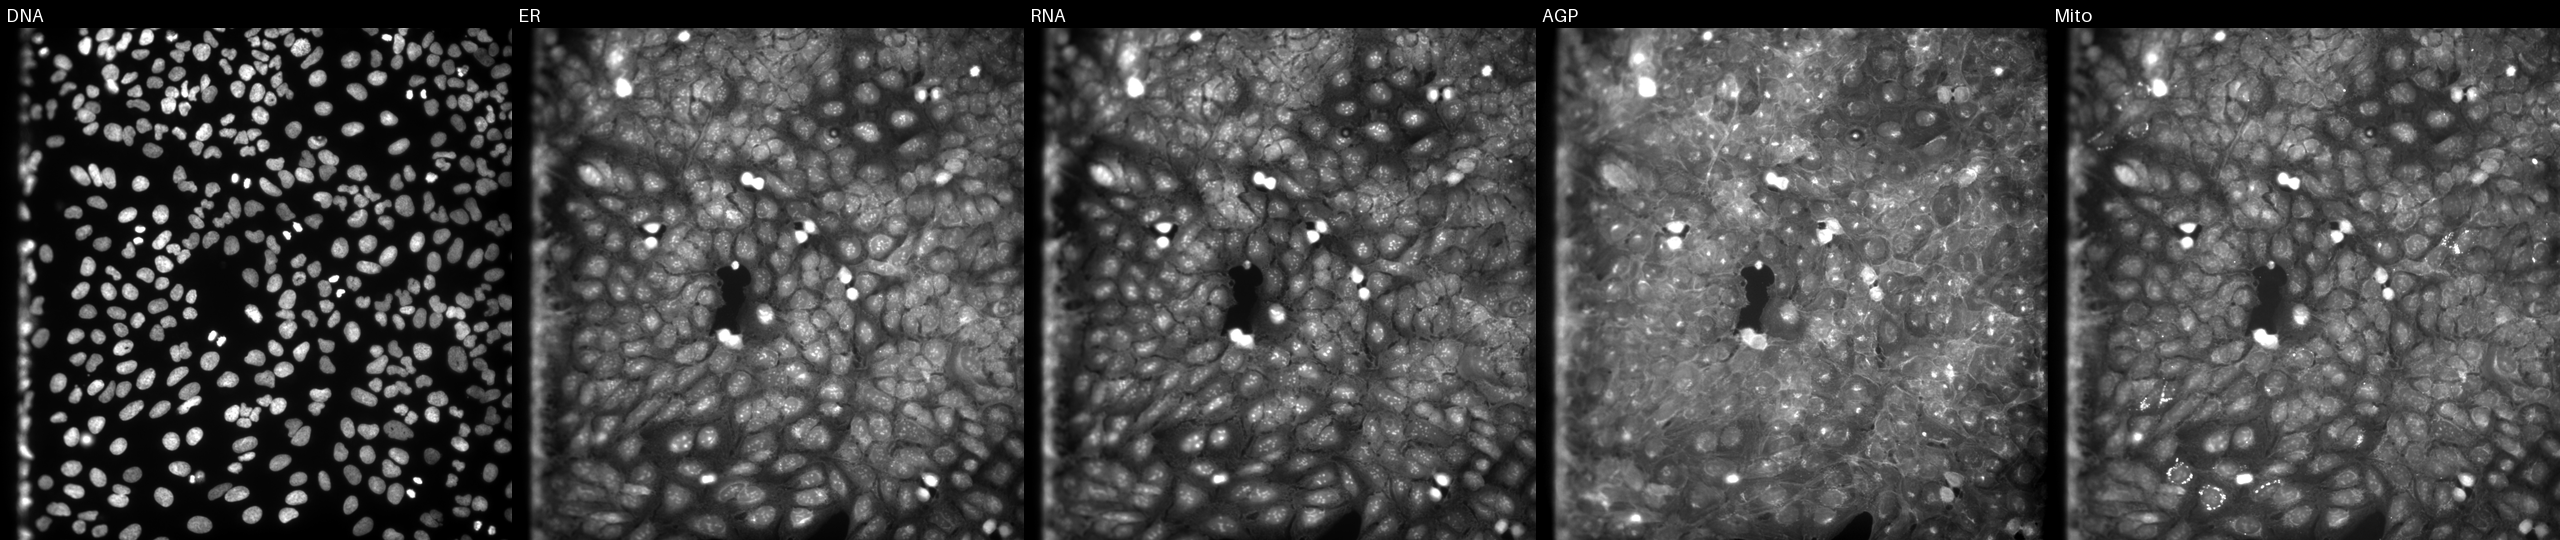
Five-channel Cell Painting image of U2OS cells exposed to a small-molecule compound (JUMP id JCP2022_086472). From left to right: DNA (nuclei); ER (endoplasmic reticulum); RNA (nucleoli and cytoplasmic RNA); AGP (actin cytoskeleton, Golgi, and plasma membrane); Mito (mitochondria). Source 9, plate GR00003381, well A10.